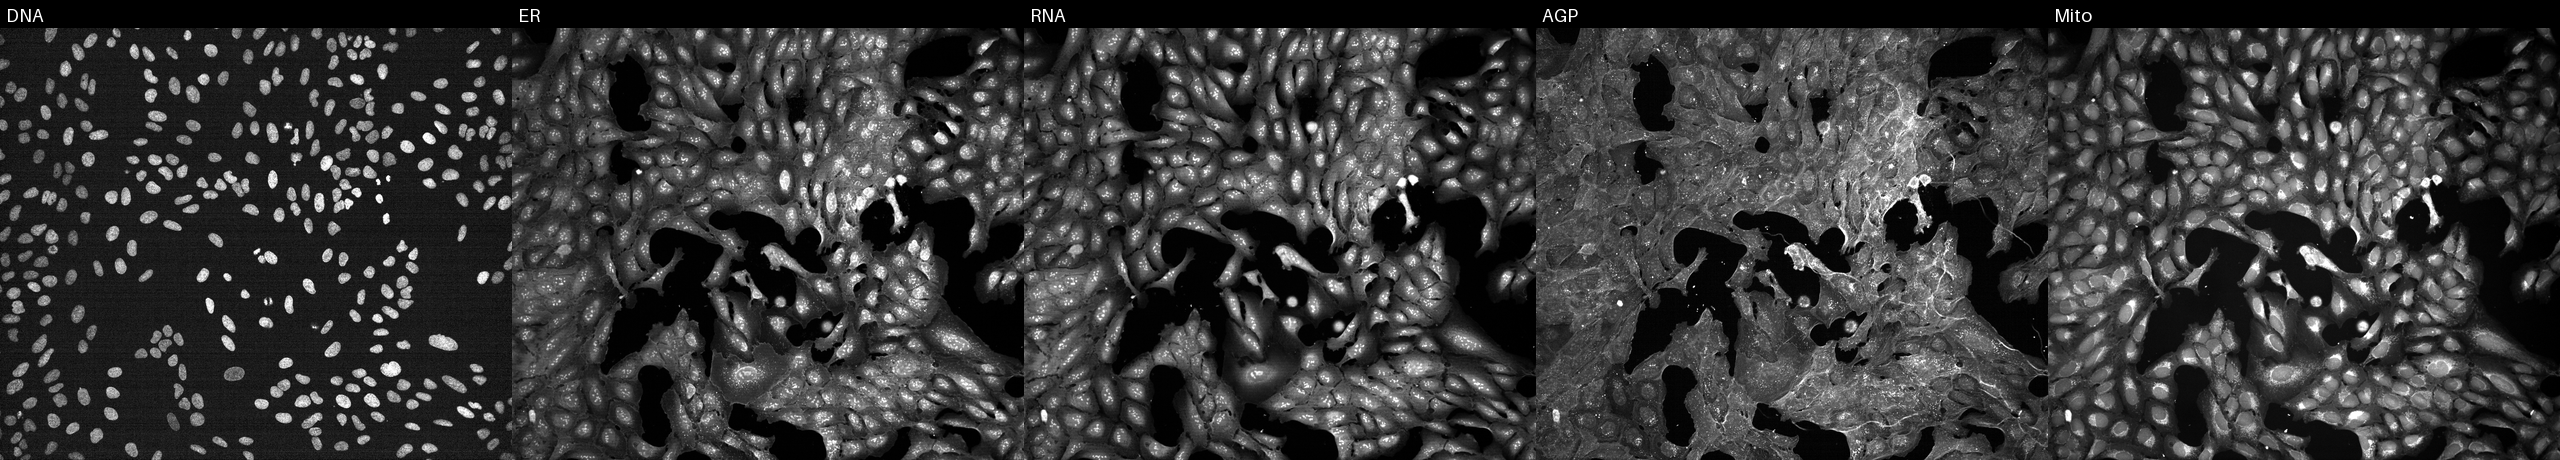
JUMP Cell Painting — TARGET2 plate. U2OS cells exposed to a small-molecule compound (InChIKey ZRALSGWEFCBTJO-UHFFFAOYSA-N) (JUMP id JCP2022_115134). The five panels, left to right, show Hoechst 33342, concanavalin A, SYTO 14, phalloidin and WGA, MitoTracker.